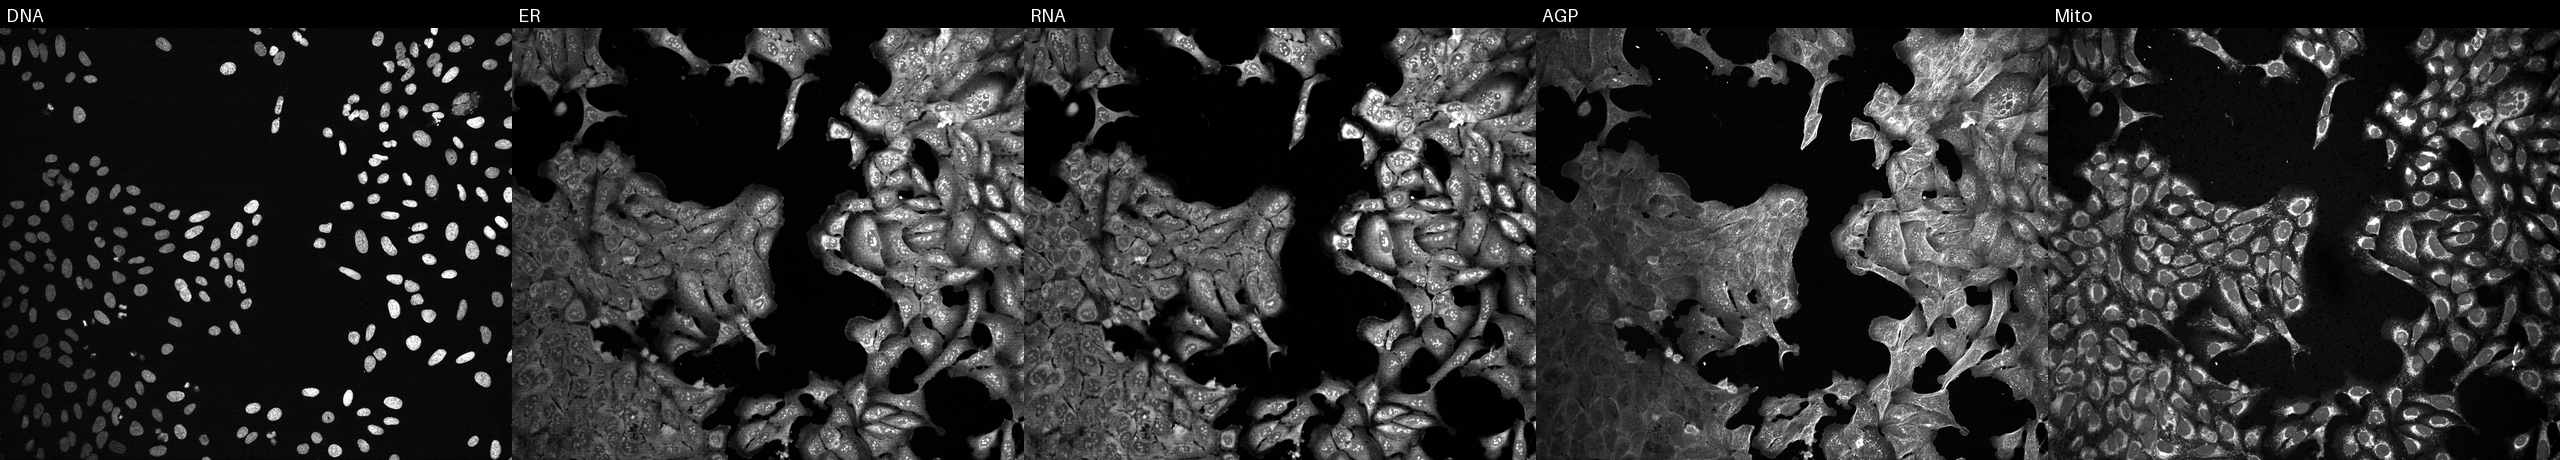
This image strip shows the five Cell Painting channels for a single field of U2OS cells treated with quinidine (positive-control compound) (JUMP id JCP2022_050797). Panels show, left to right, Hoechst 33342, concanavalin A, SYTO 14, phalloidin and WGA, MitoTracker.